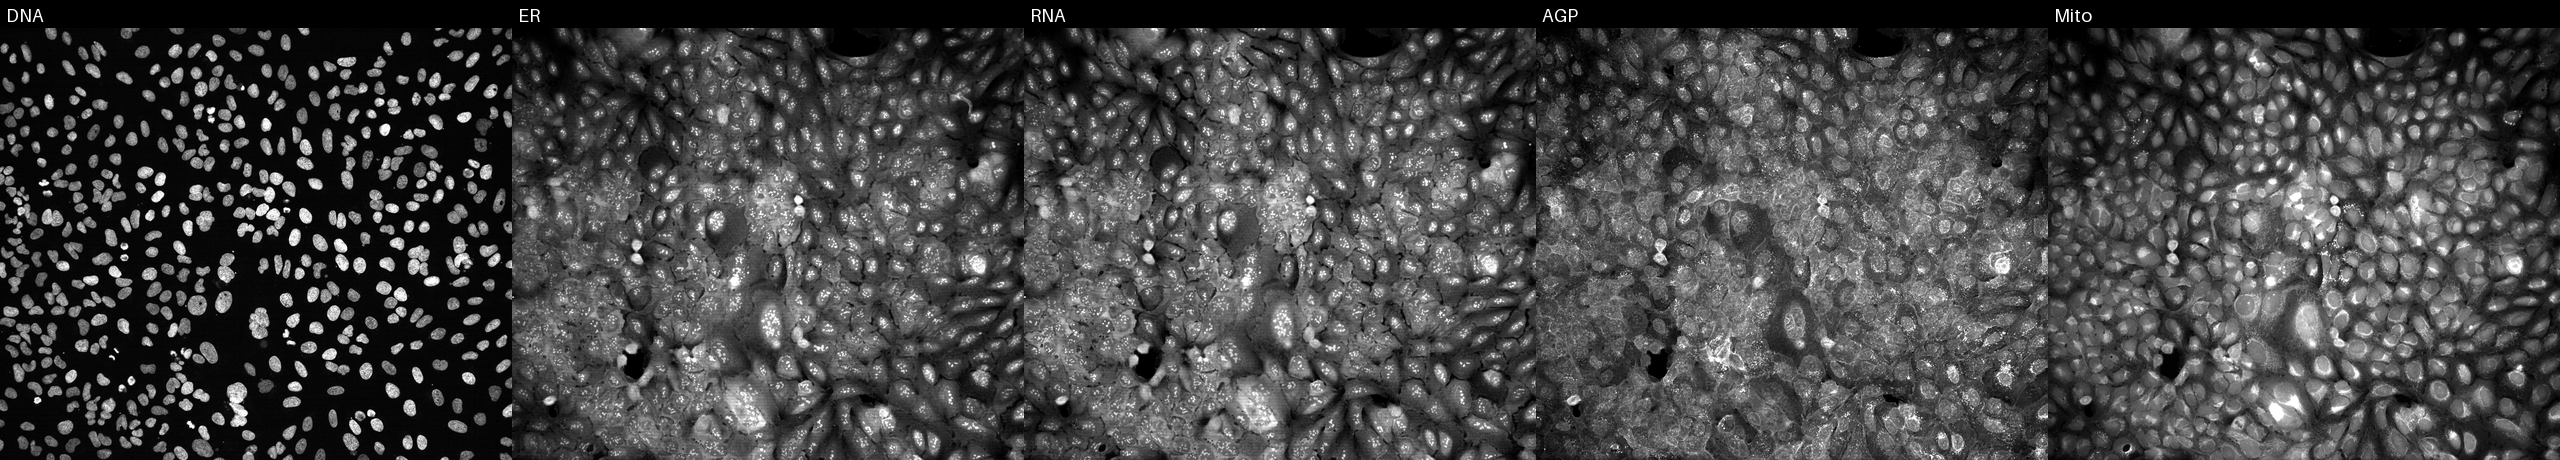
Five-channel Cell Painting image of U2OS cells with RDH11 knocked out by CRISPR. The five panels, left to right, show DNA, ER, RNA, AGP, and Mito.